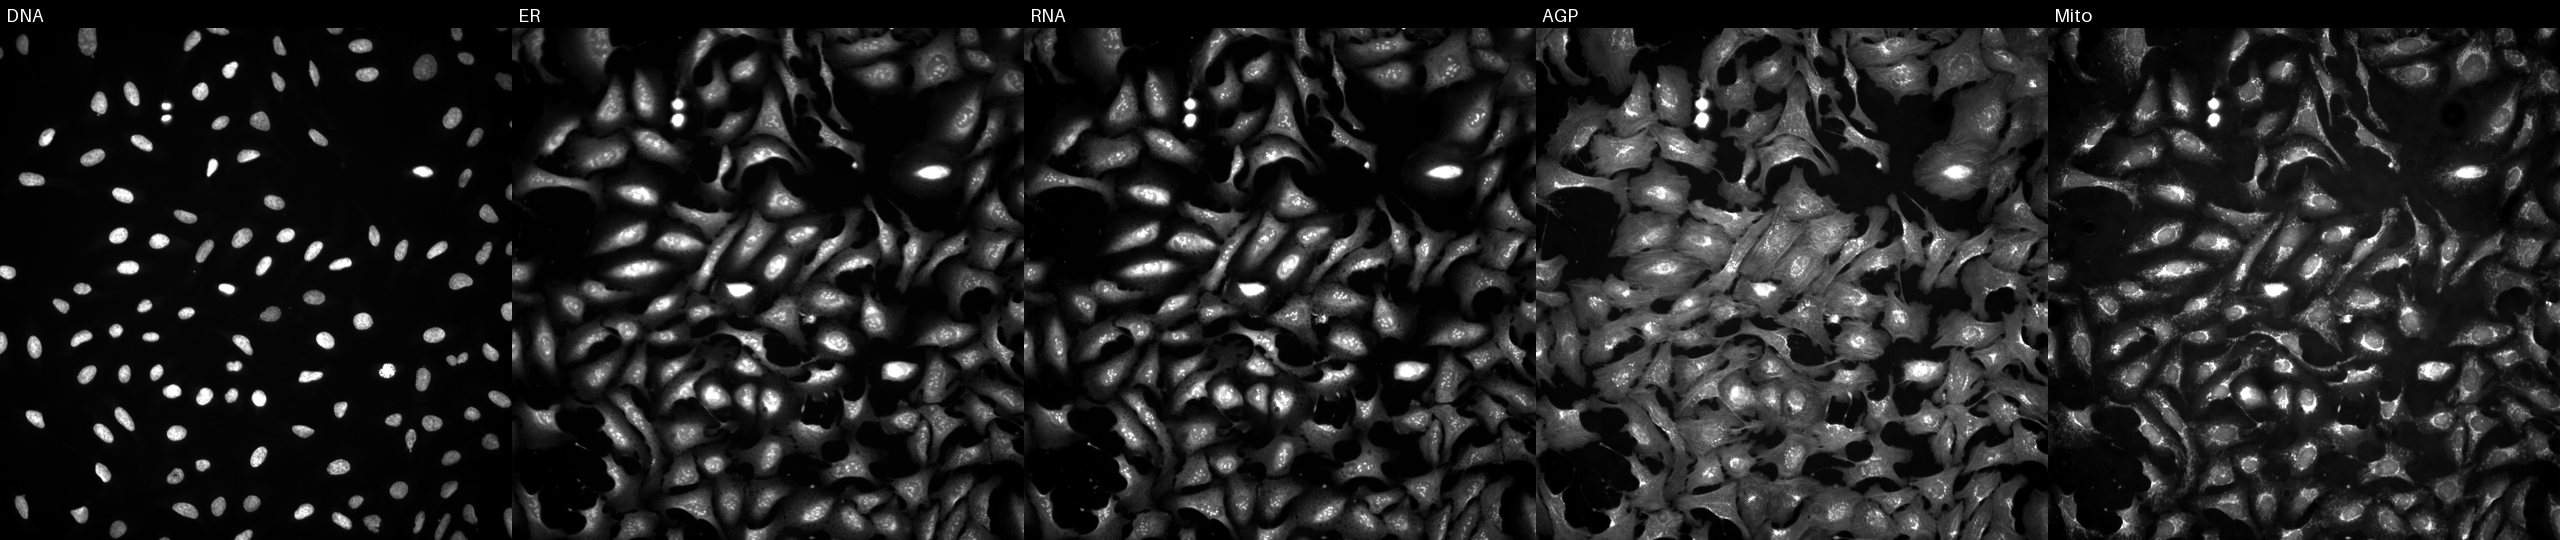
This image strip shows the five Cell Painting channels for a single field of U2OS cells overexpressing PHKG1 via ORF transduction. Panels show, left to right, Hoechst 33342, concanavalin A, SYTO 14, phalloidin and WGA, MitoTracker. Source 4, plate BR00123945, well E06.